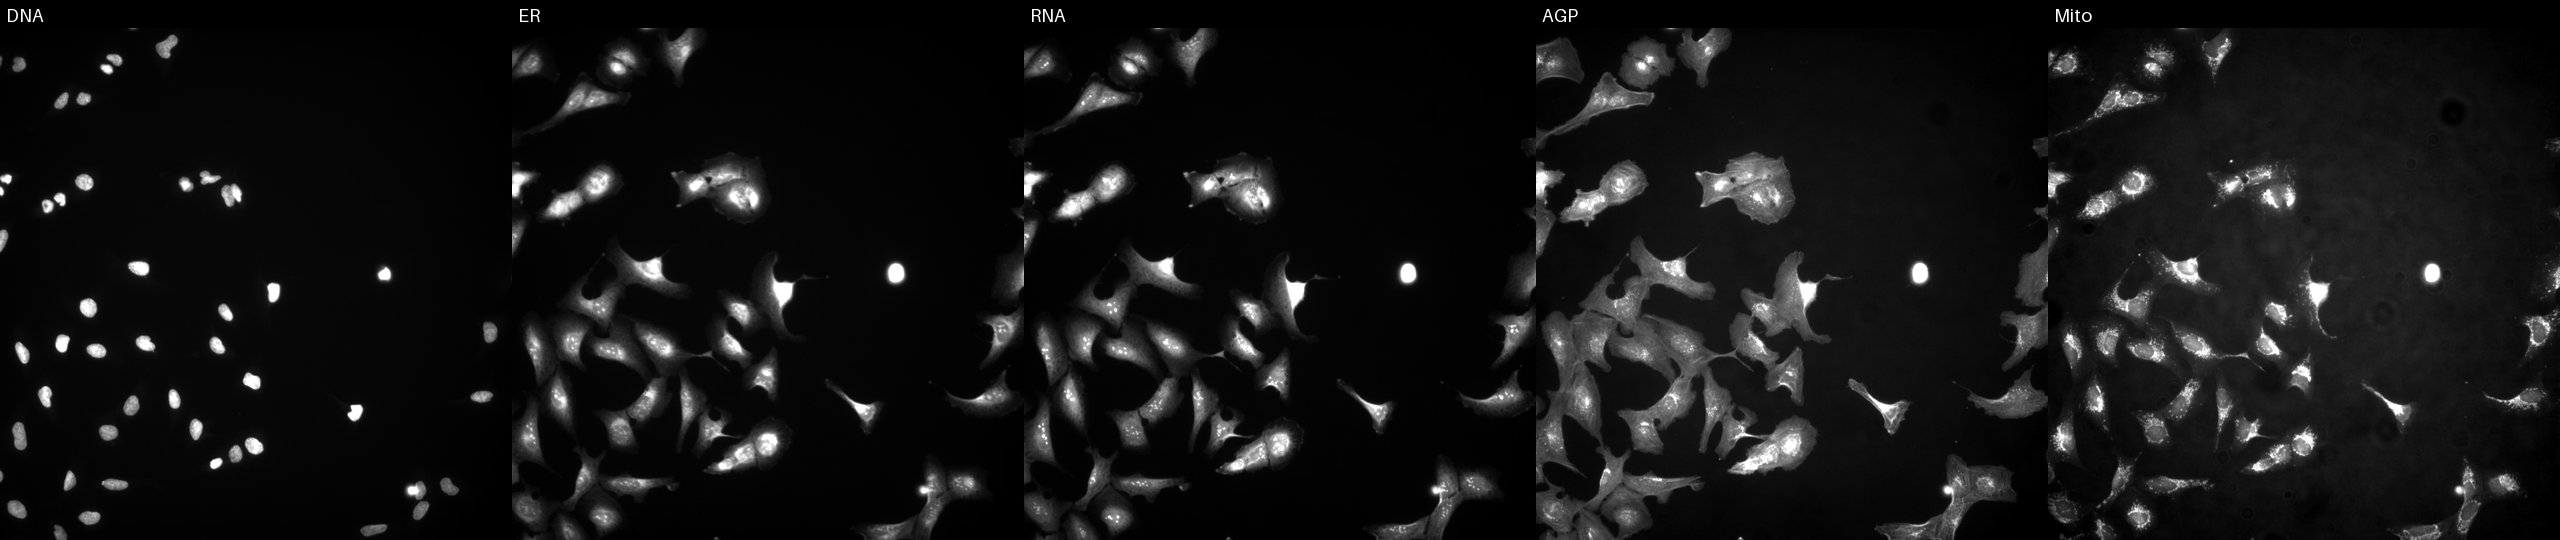
Five-channel Cell Painting image of U2OS cells overexpressing AIFM2 via ORF transduction. Channels (left→right): DNA (nuclei); ER (endoplasmic reticulum); RNA (nucleoli and cytoplasmic RNA); AGP (actin cytoskeleton, Golgi, and plasma membrane); Mito (mitochondria).